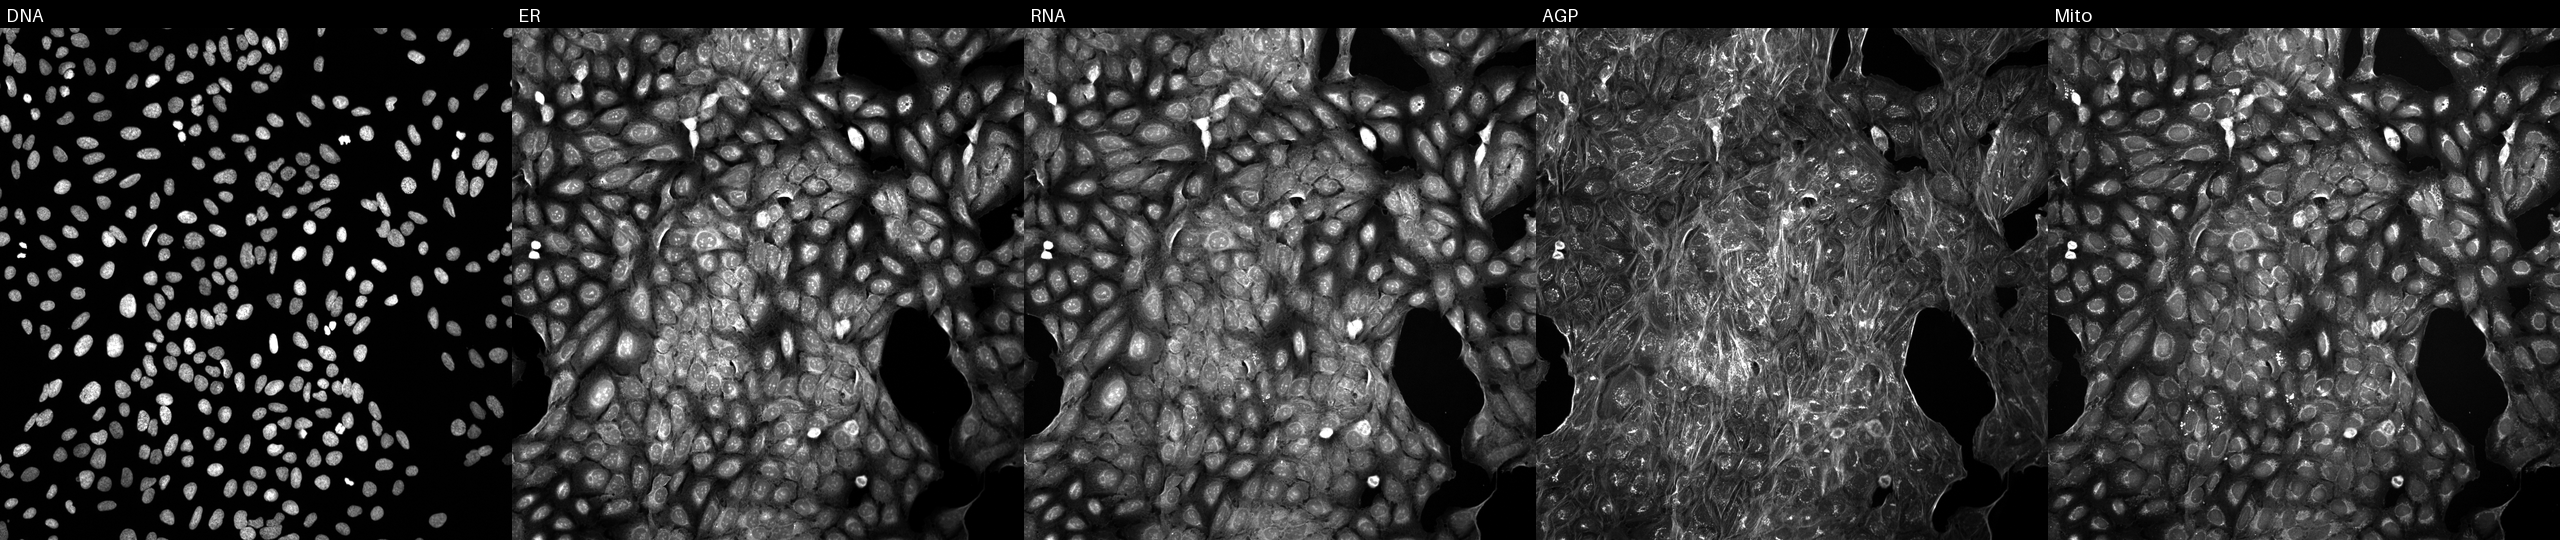
High-content fluorescence microscopy (Cell Painting). Cell line: U2OS. Perturbation: exposed to a small-molecule compound (JUMP id JCP2022_085037). Panels show, left to right, DNA (nuclei); ER (endoplasmic reticulum); RNA (nucleoli and cytoplasmic RNA); AGP (actin cytoskeleton, Golgi, and plasma membrane); Mito (mitochondria). Source 5, plate APTJUM105, well K22.